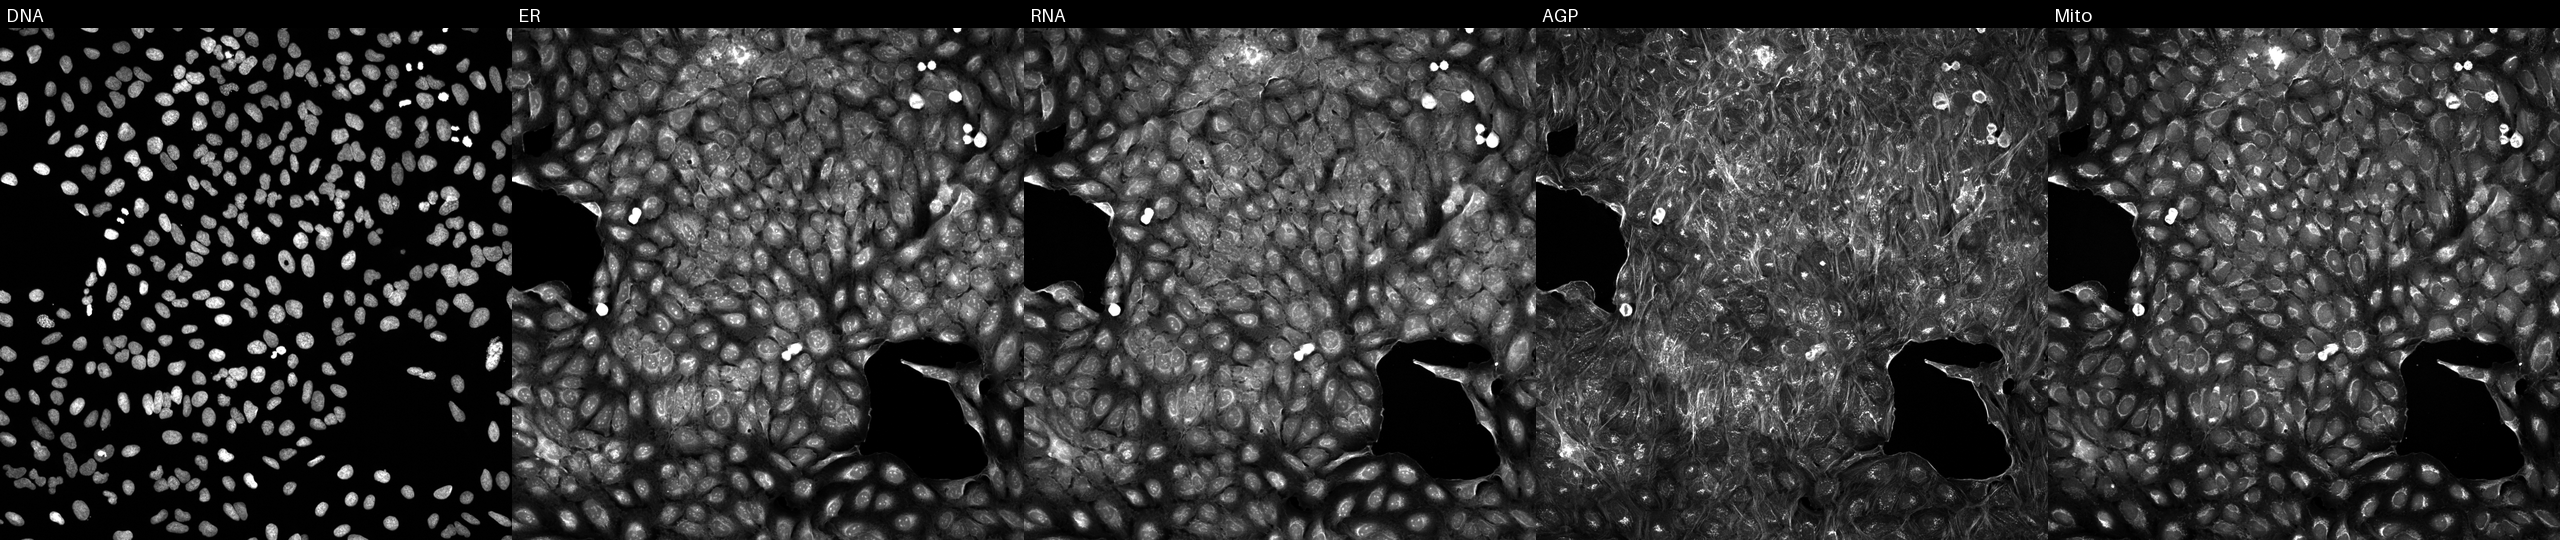
High-content fluorescence microscopy (Cell Painting). Cell line: U2OS. Perturbation: perturbed with a small-molecule compound (InChIKey VFWUYERSUCMKDB-UHFFFAOYSA-N) (JUMP id JCP2022_093705). Panels show, left to right, Hoechst 33342, concanavalin A, SYTO 14, phalloidin and WGA, MitoTracker.